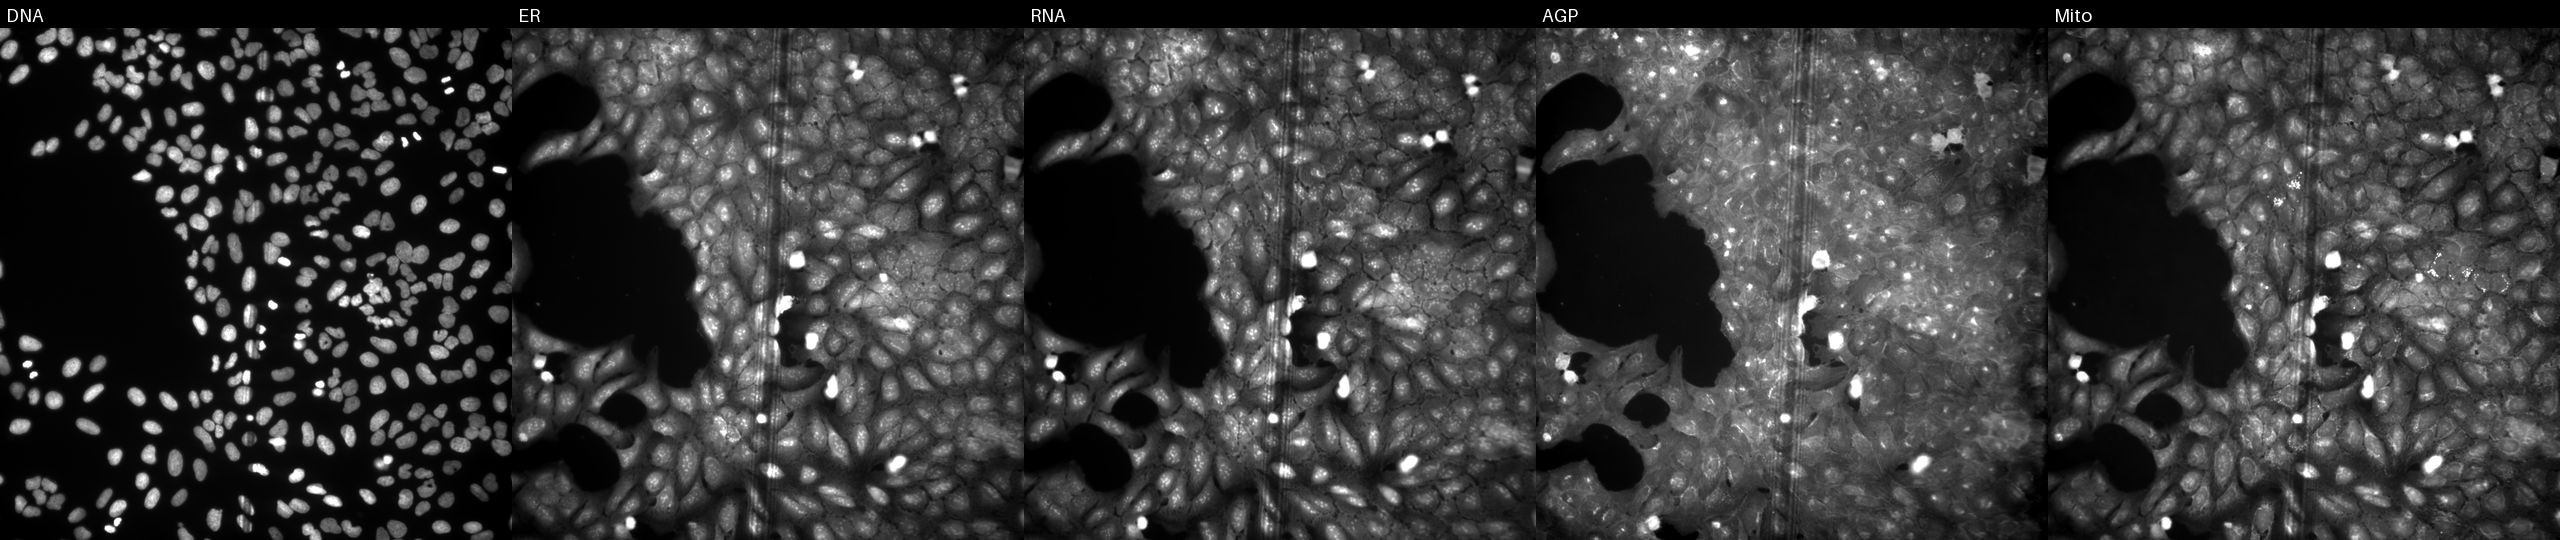
Five-channel Cell Painting image of U2OS cells treated with a small-molecule compound. Panels show, left to right, Hoechst 33342, concanavalin A, SYTO 14, phalloidin and WGA, MitoTracker. Source 9, plate GR00003382, well L41.